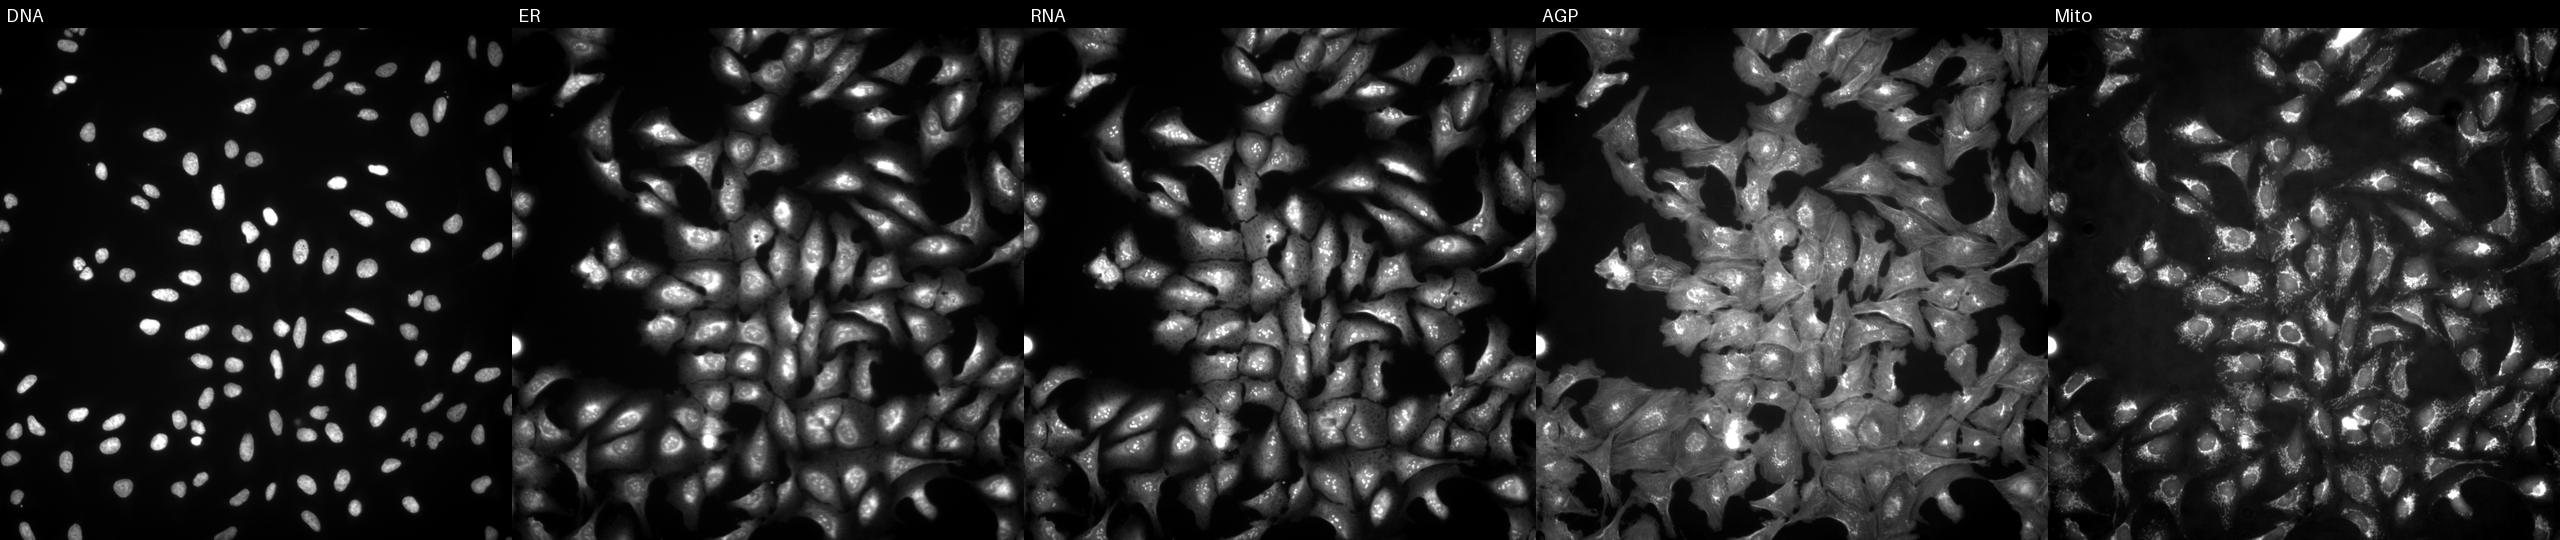
JUMP Cell Painting — ORF plate. U2OS cells overexpressing CSRP3 via ORF transduction (JUMP id JCP2022_906730). Panels show, left to right, DNA, ER, RNA, AGP, and Mito.